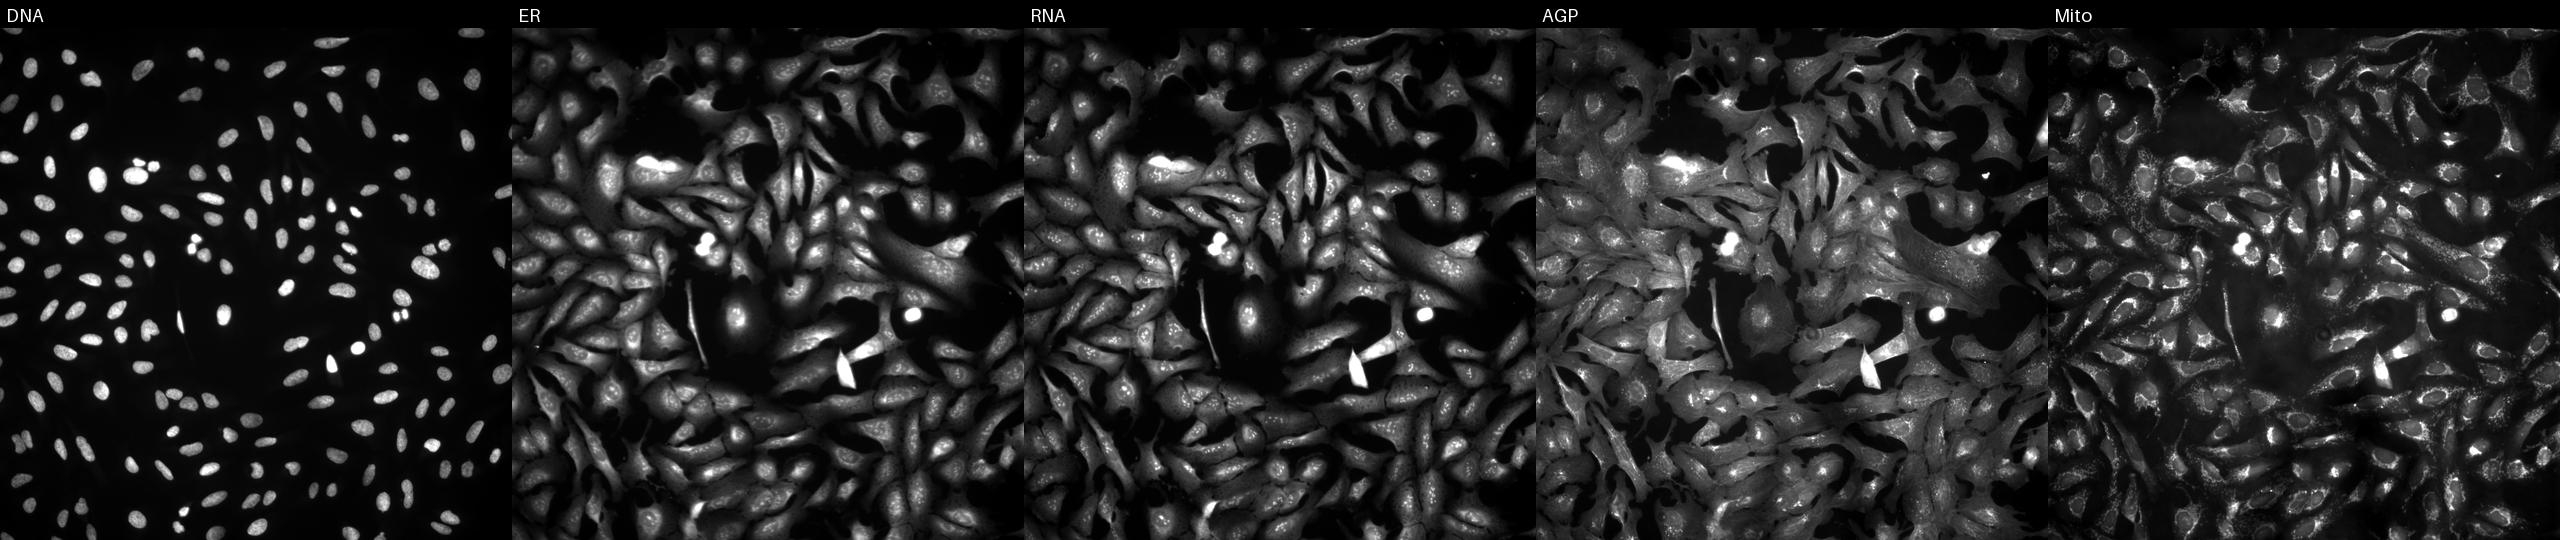
This image strip shows the five Cell Painting channels for a single field of U2OS cells with PLLP overexpressed (ORF). Panels show, left to right, DNA (nuclei); ER (endoplasmic reticulum); RNA (nucleoli and cytoplasmic RNA); AGP (actin cytoskeleton, Golgi, and plasma membrane); Mito (mitochondria).